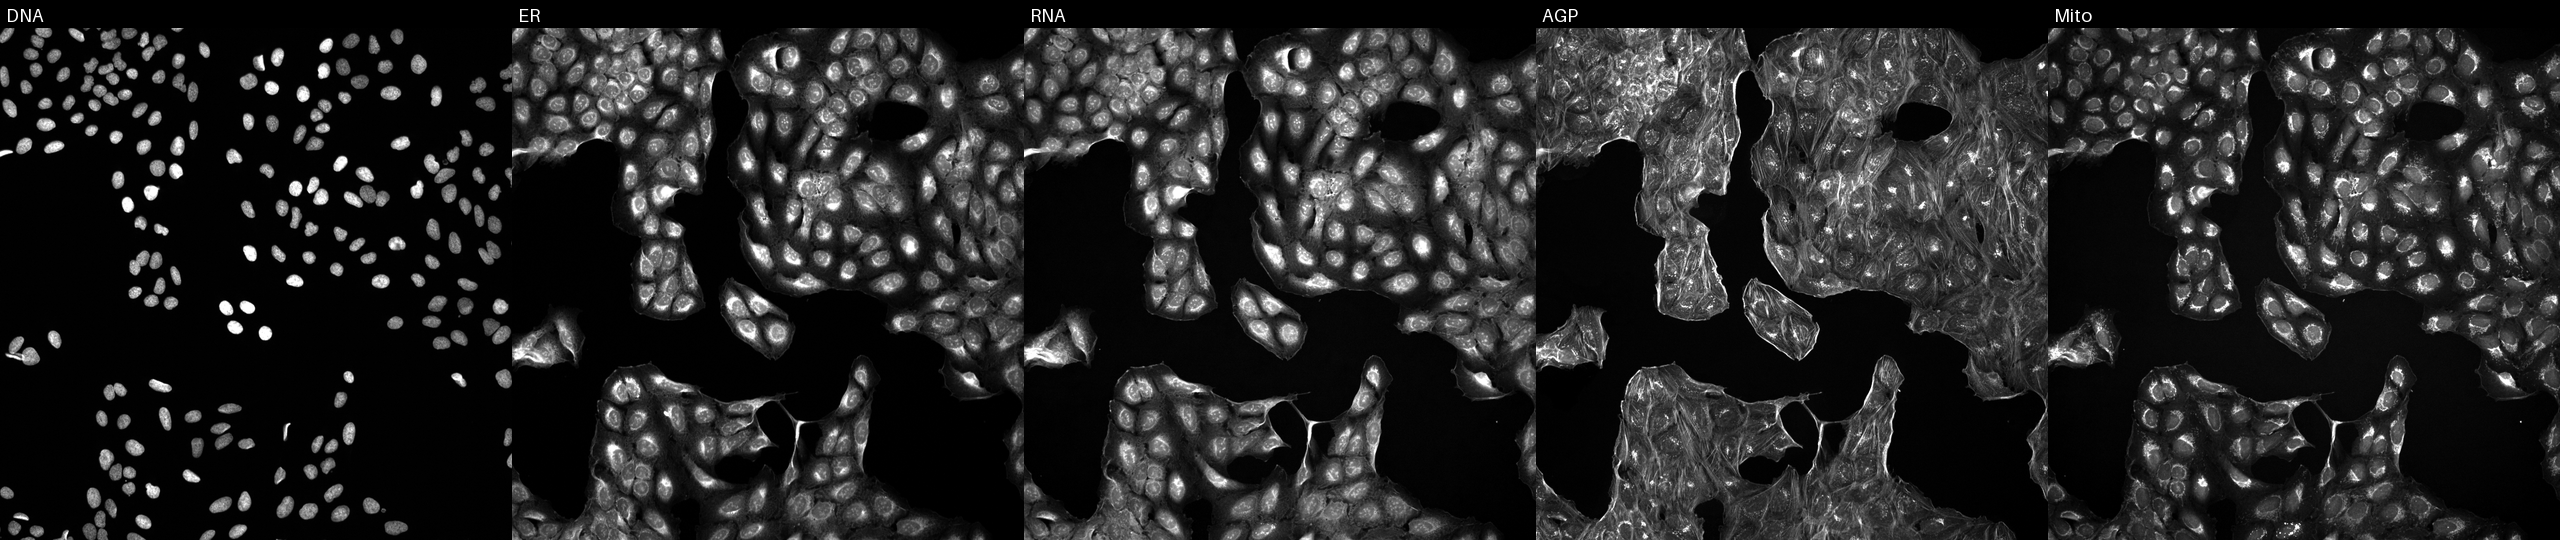
High-content fluorescence microscopy (Cell Painting). Cell line: U2OS. Perturbation: perturbed with a small-molecule compound (InChIKey FHPOTBQOUBMMCI-UHFFFAOYSA-N). The five panels, left to right, show Hoechst 33342, concanavalin A, SYTO 14, phalloidin and WGA, MitoTracker.